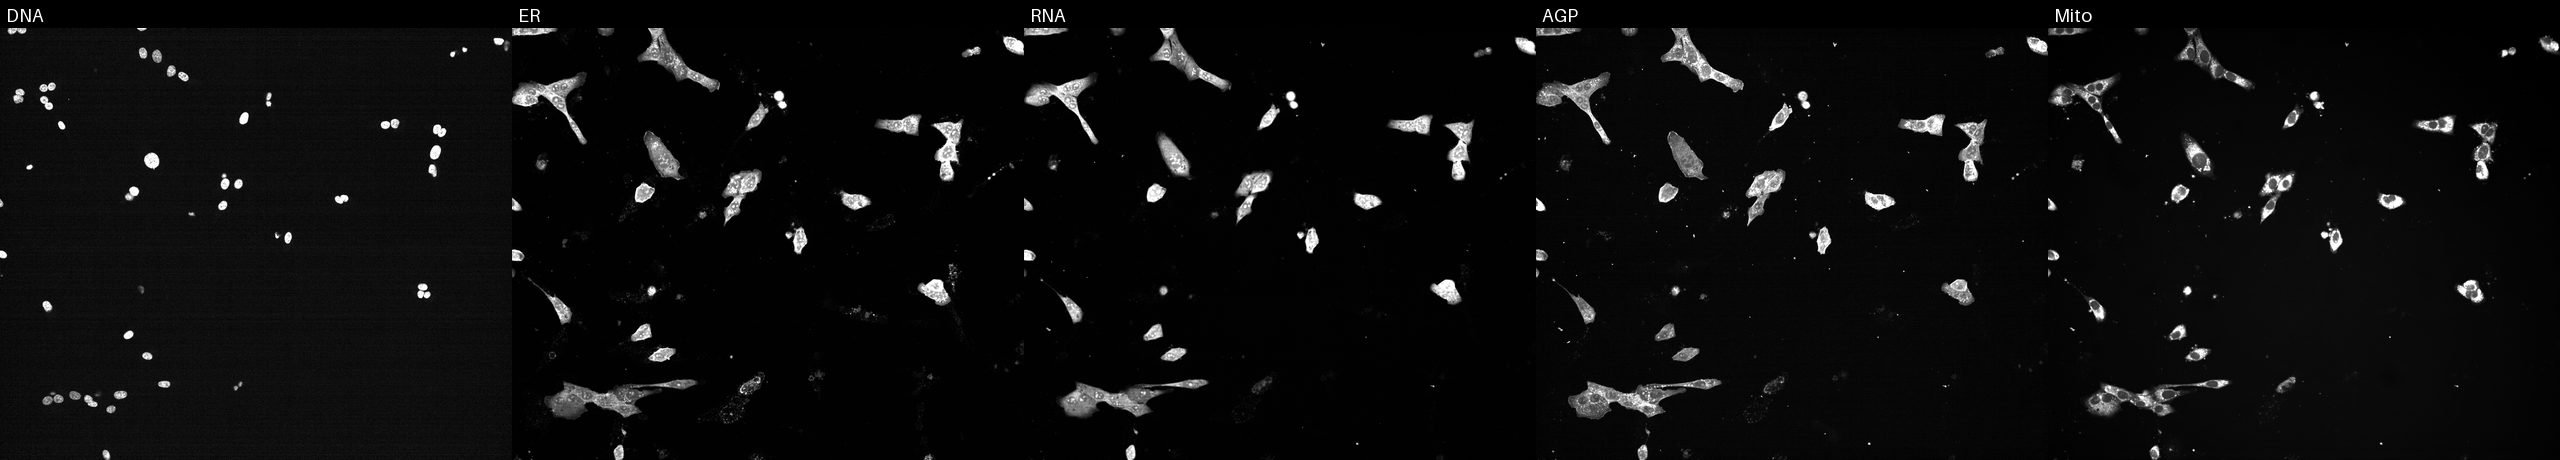
This image strip shows the five Cell Painting channels for a single field of U2OS cells exposed to a small-molecule compound. Panels show, left to right, DNA, ER, RNA, AGP, and Mito.